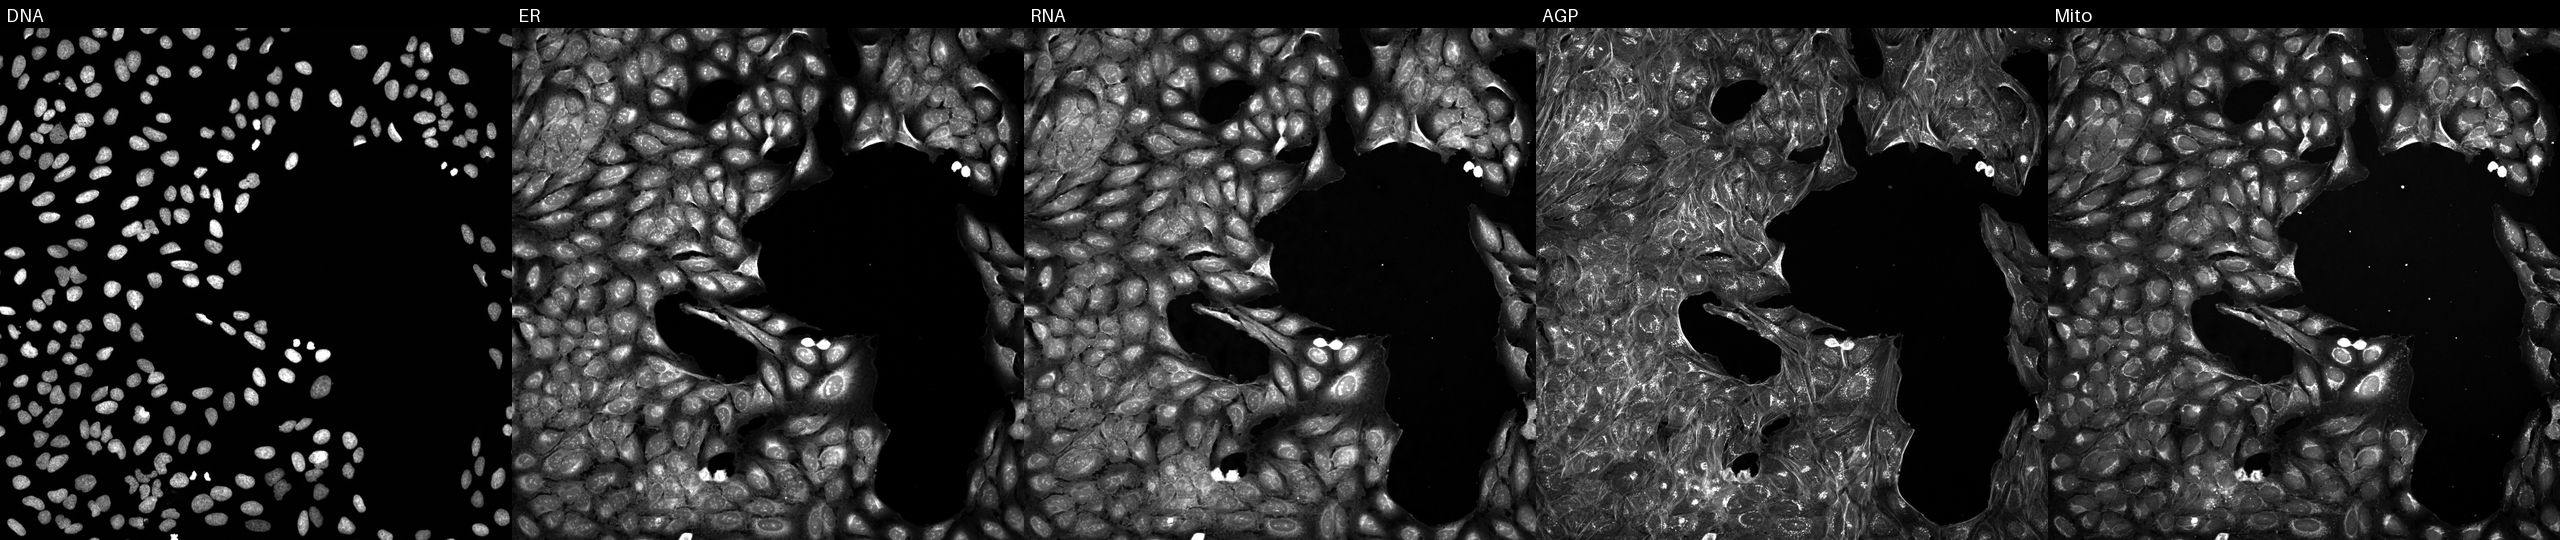
JUMP Cell Painting — COMPOUND plate. U2OS cells perturbed with a small-molecule compound (InChIKey ATTFOXIBHIWHKI-UHFFFAOYSA-N). Channels (left→right): Hoechst 33342, concanavalin A, SYTO 14, phalloidin and WGA, MitoTracker. Source 5, plate APTJUM105, well D03.